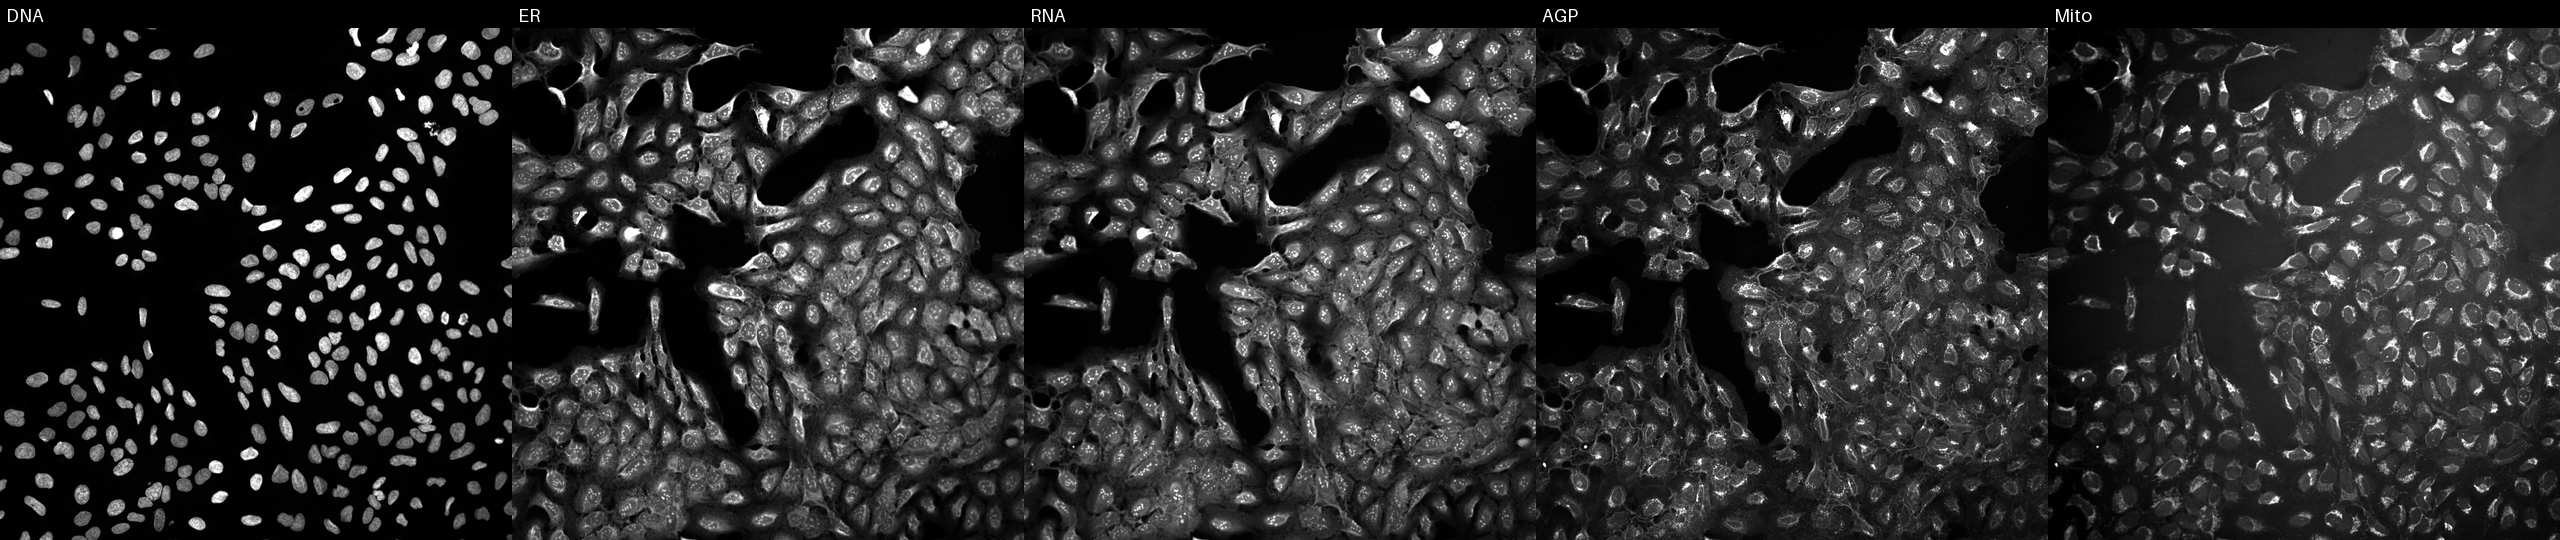
U2OS cells, Cell Painting assay, treated with a small-molecule compound [SMILES: CCCOc1ccccc1-c1nc(=O)c2[nH]nnc2[nH]1]. Panels show, left to right, Hoechst 33342, concanavalin A, SYTO 14, phalloidin and WGA, MitoTracker. Each panel is percentile-stretched 16-bit fluorescence.